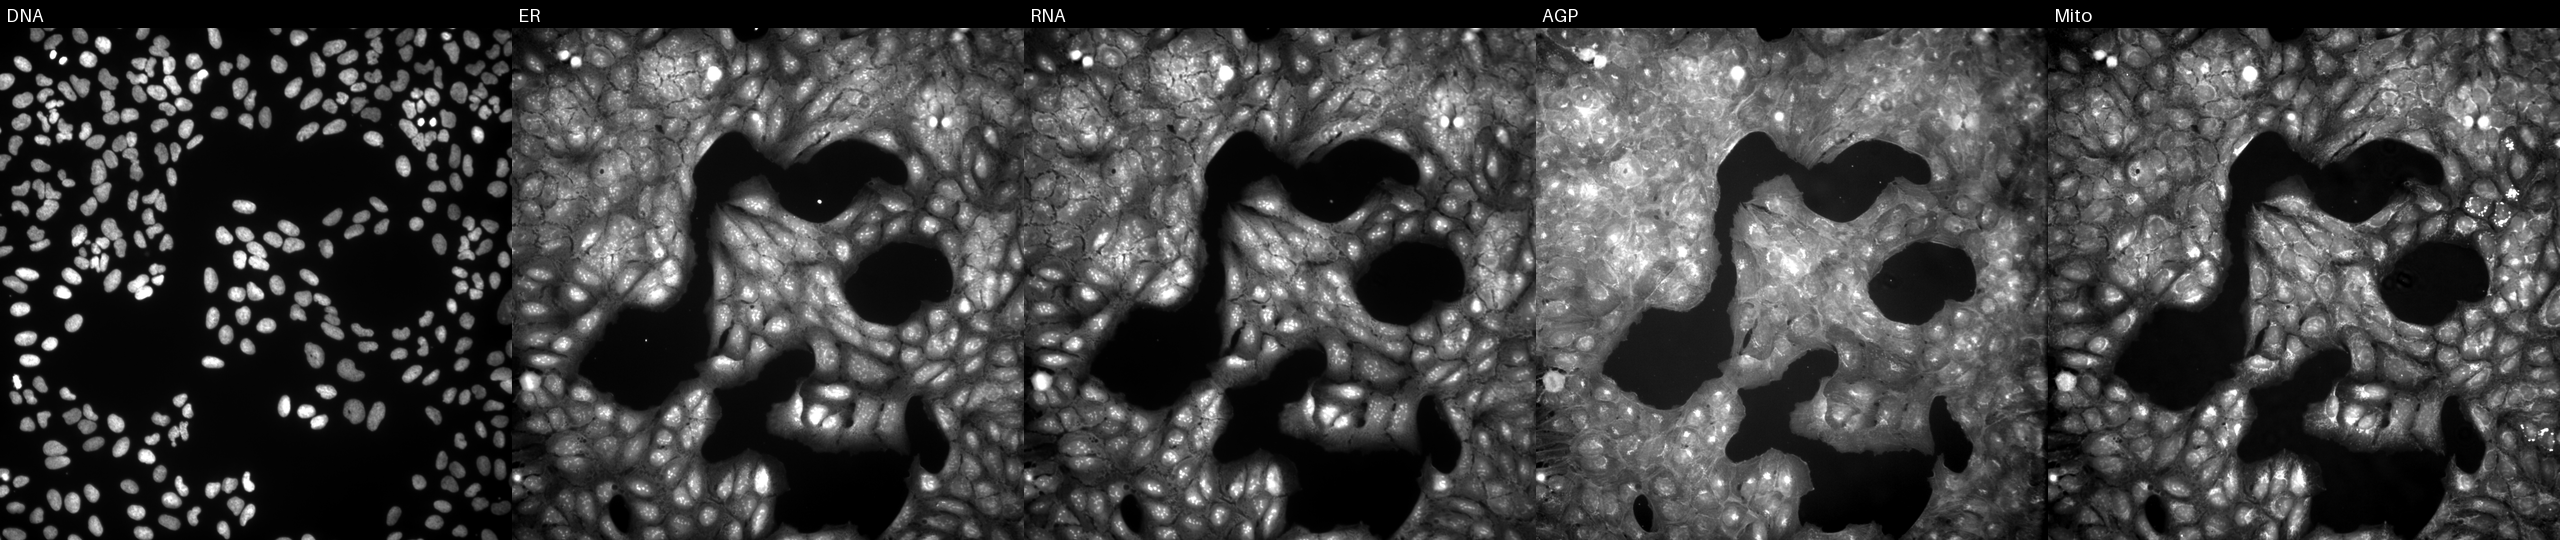
Panels show, left to right, DNA (nuclei); ER (endoplasmic reticulum); RNA (nucleoli and cytoplasmic RNA); AGP (actin cytoskeleton, Golgi, and plasma membrane); Mito (mitochondria). U2OS osteosarcoma cells exposed to a small-molecule compound (InChIKey OFHMTGSAFLMHBJ-UHFFFAOYSA-N). Cell Painting assay, JUMP-CP dataset. Source 9, plate GR00003382, well E37.